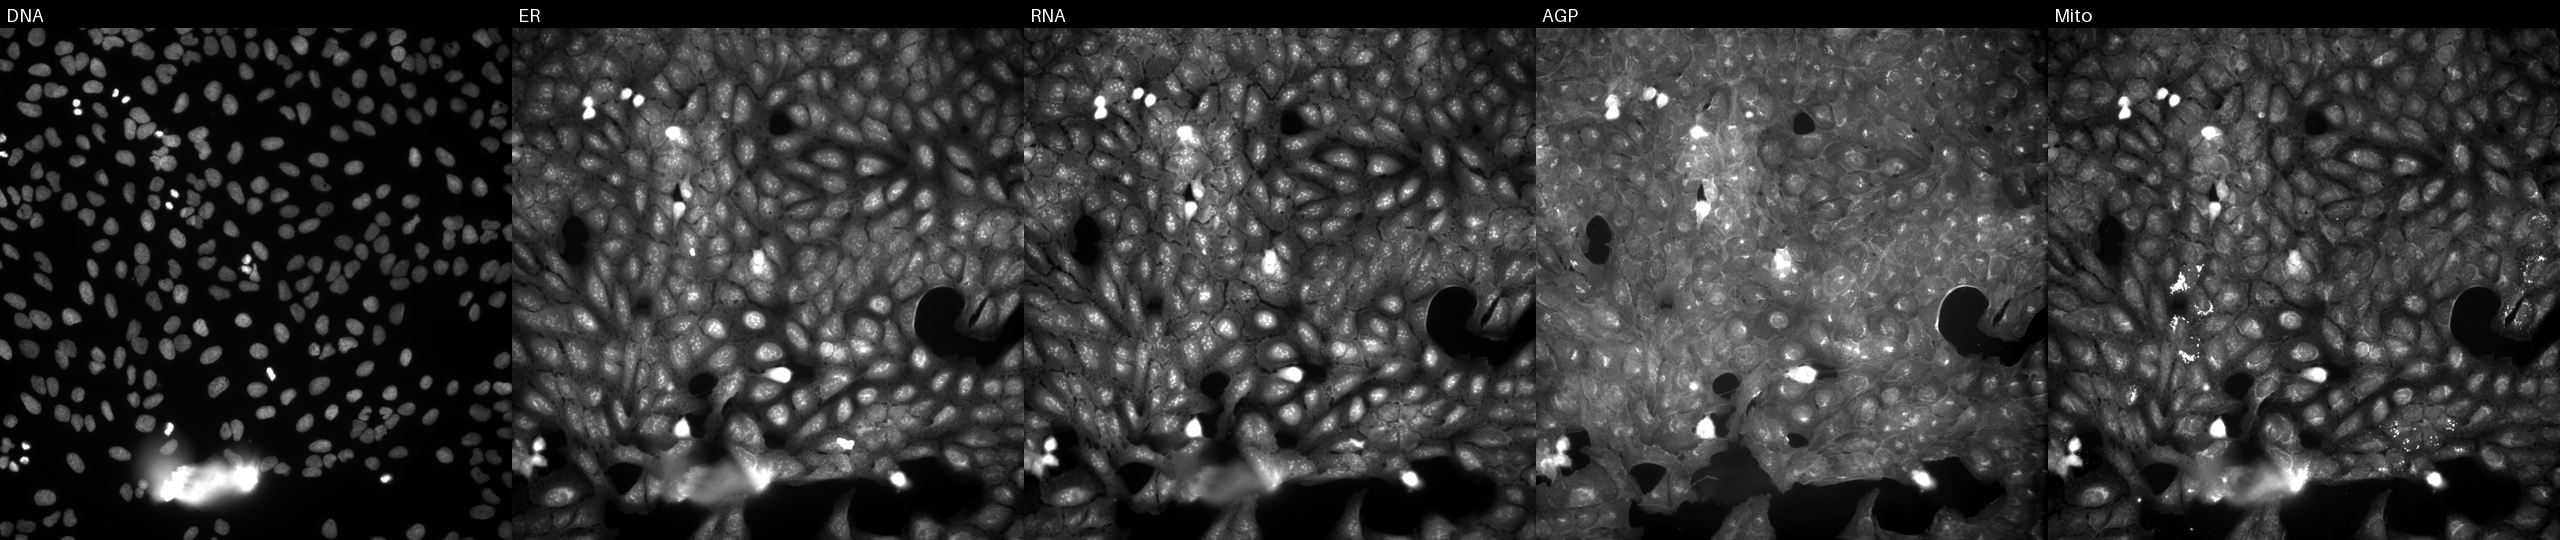
U2OS cells, Cell Painting assay, perturbed with a small-molecule compound. Panels show, left to right, Hoechst 33342, concanavalin A, SYTO 14, phalloidin and WGA, MitoTracker. Each panel is percentile-stretched 16-bit fluorescence.